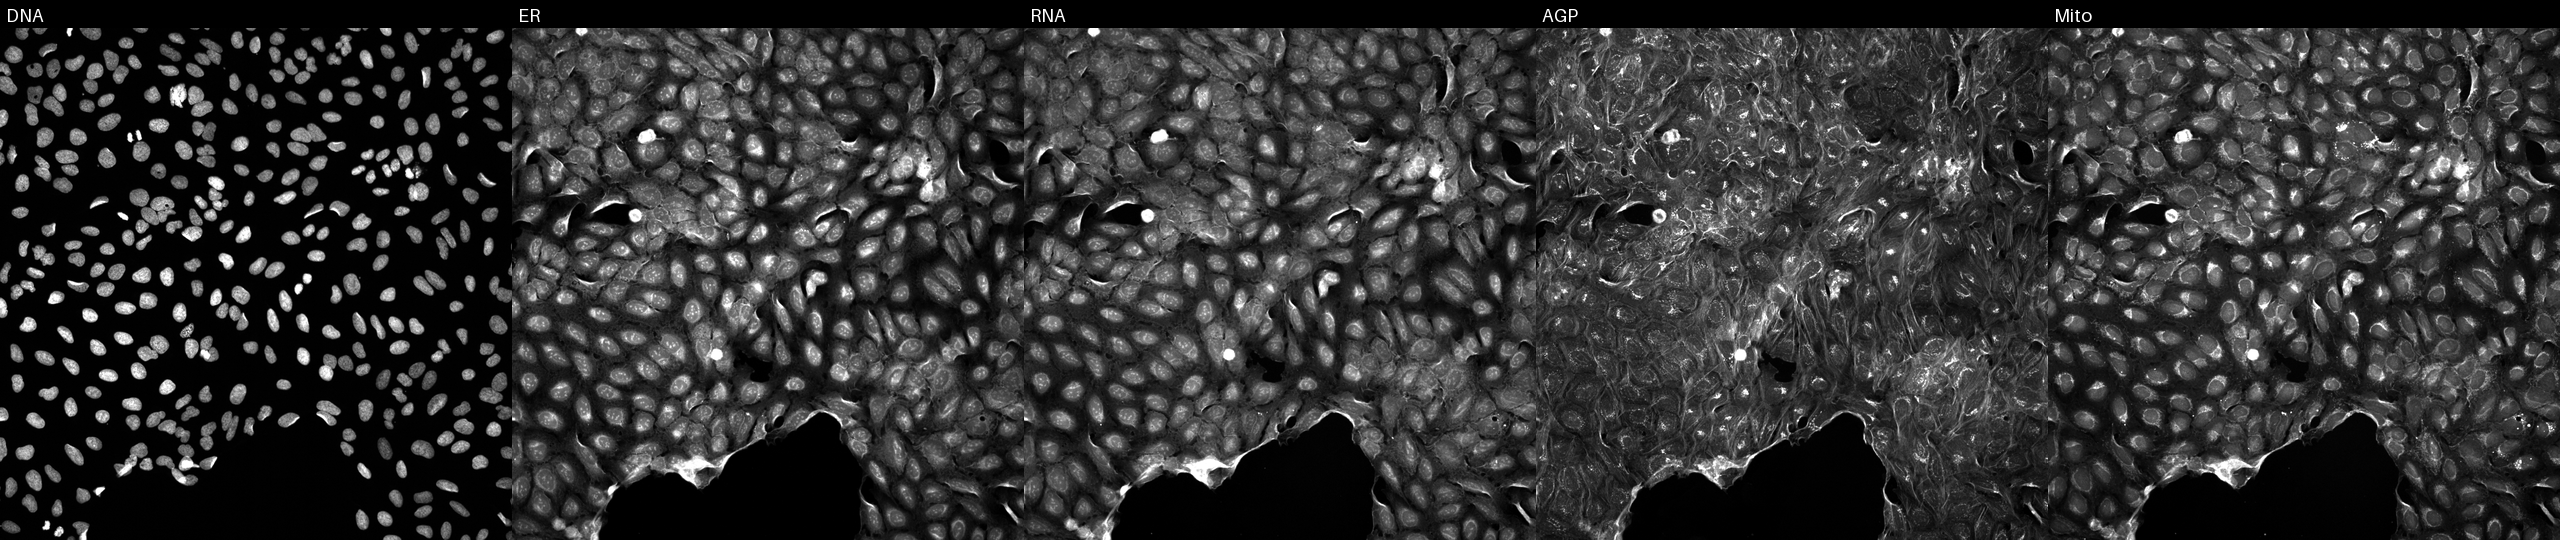
U2OS cells, Cell Painting assay, exposed to DMSO alone as a negative control (JUMP id JCP2022_033924). The five panels, left to right, show DNA, ER, RNA, AGP, and Mito. Each panel is percentile-stretched 16-bit fluorescence.